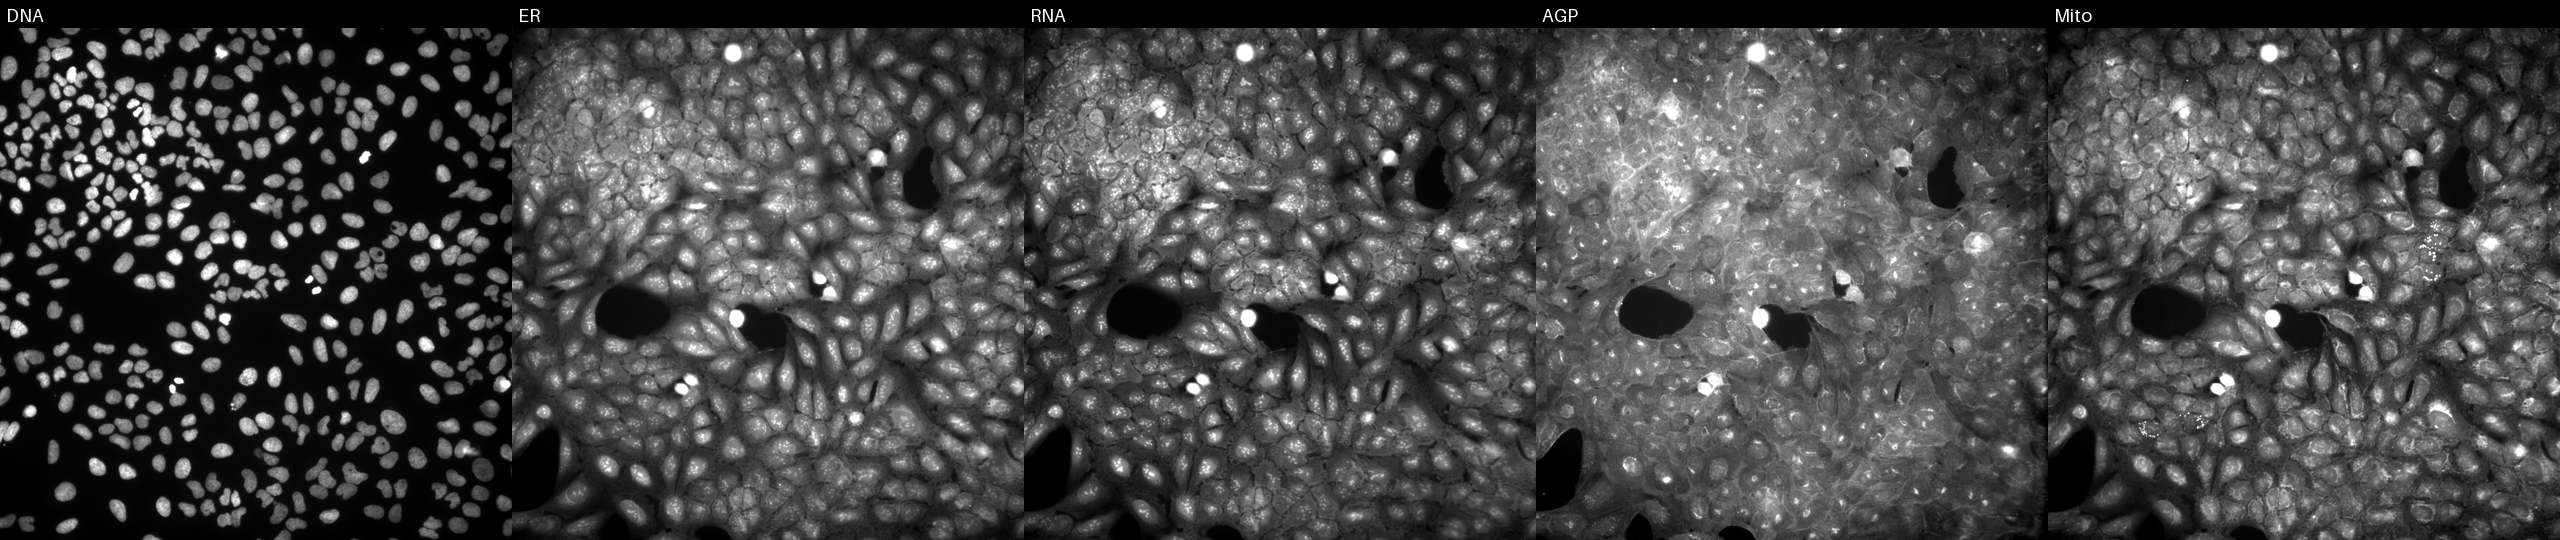
Five-channel Cell Painting image of U2OS cells exposed to a small-molecule compound (InChIKey NUYKMJOBLOJJPX-UHFFFAOYSA-N). From left to right: DNA, ER, RNA, AGP, and Mito.